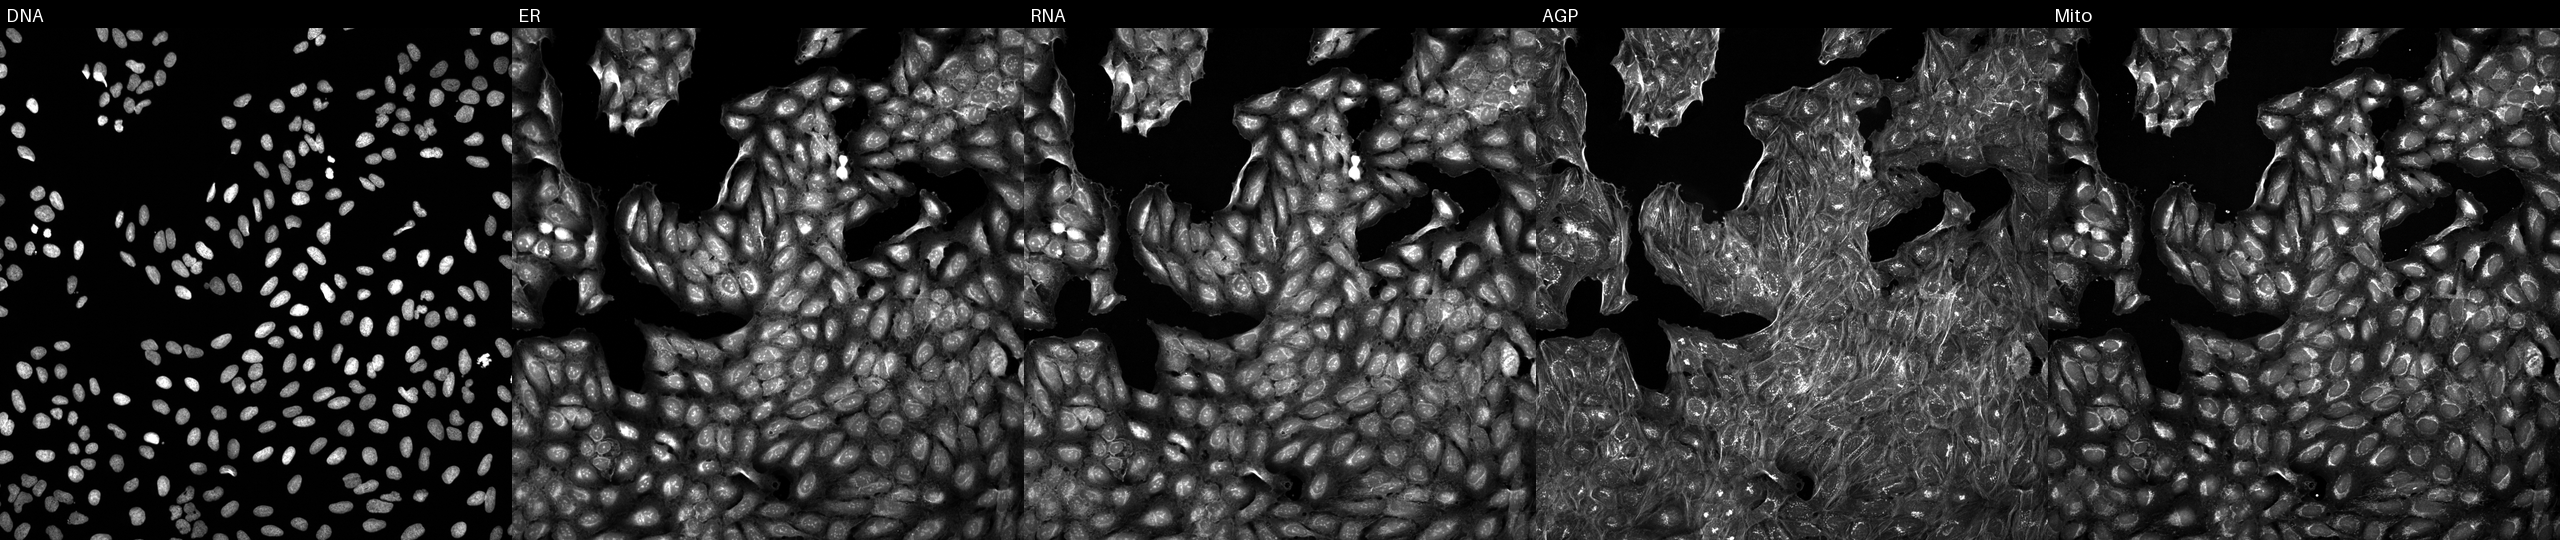
From left to right: DNA (nuclei); ER (endoplasmic reticulum); RNA (nucleoli and cytoplasmic RNA); AGP (actin cytoskeleton, Golgi, and plasma membrane); Mito (mitochondria). U2OS osteosarcoma cells treated with a small-molecule compound (InChIKey ADZYZGVMEOISQO-UHFFFAOYSA-N) (JUMP id JCP2022_000780). Cell Painting assay, JUMP-CP dataset.